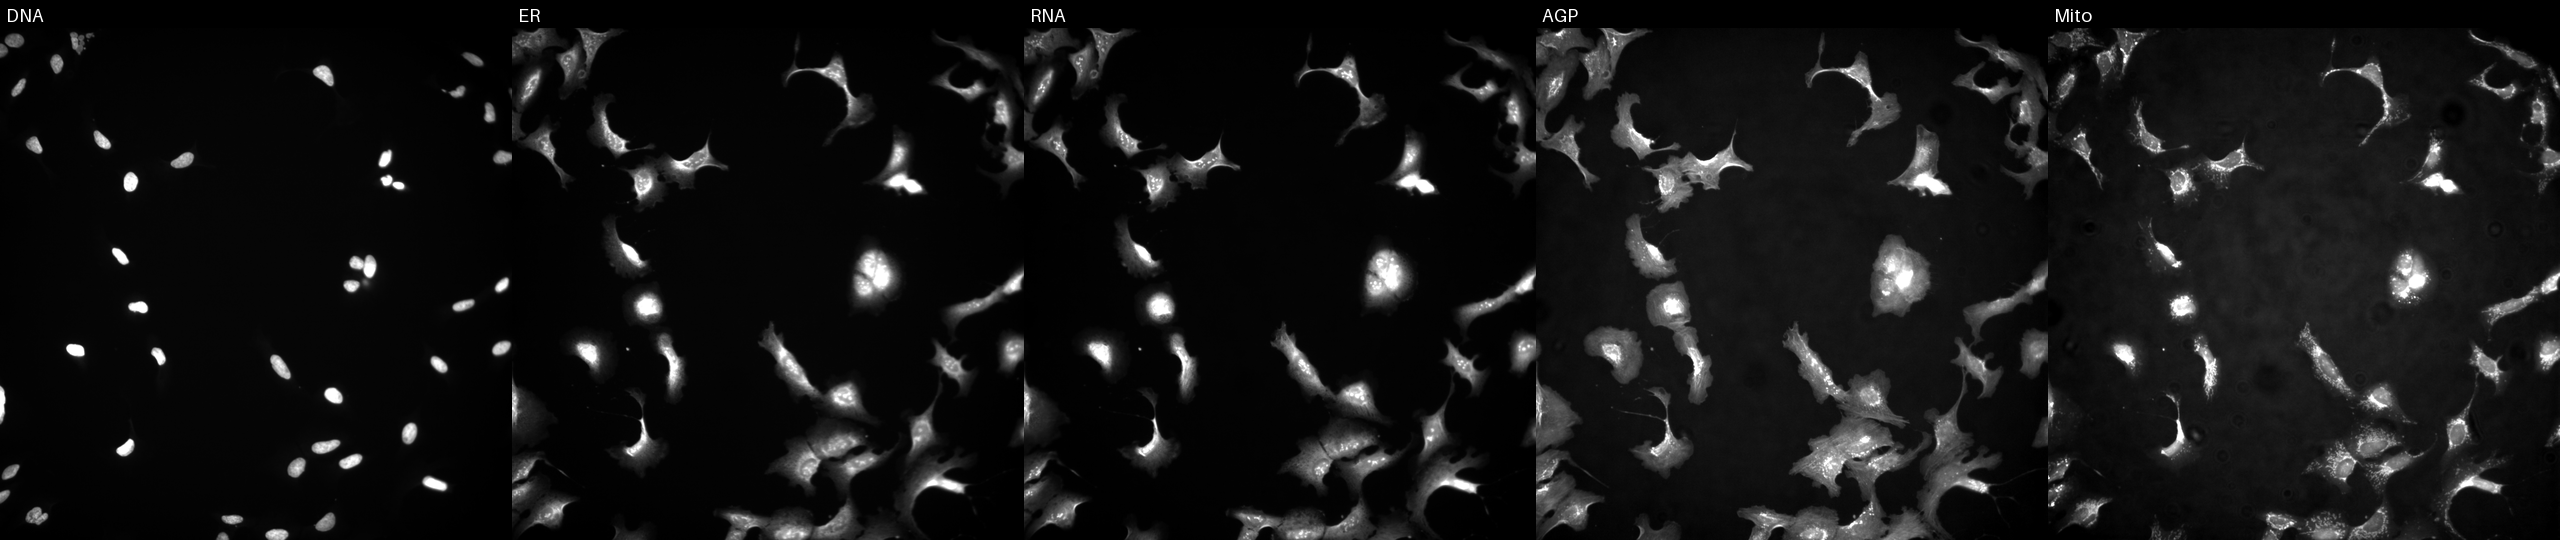
This image strip shows the five Cell Painting channels for a single field of U2OS cells with NT5C overexpressed (ORF). From left to right: Hoechst 33342, concanavalin A, SYTO 14, phalloidin and WGA, MitoTracker.